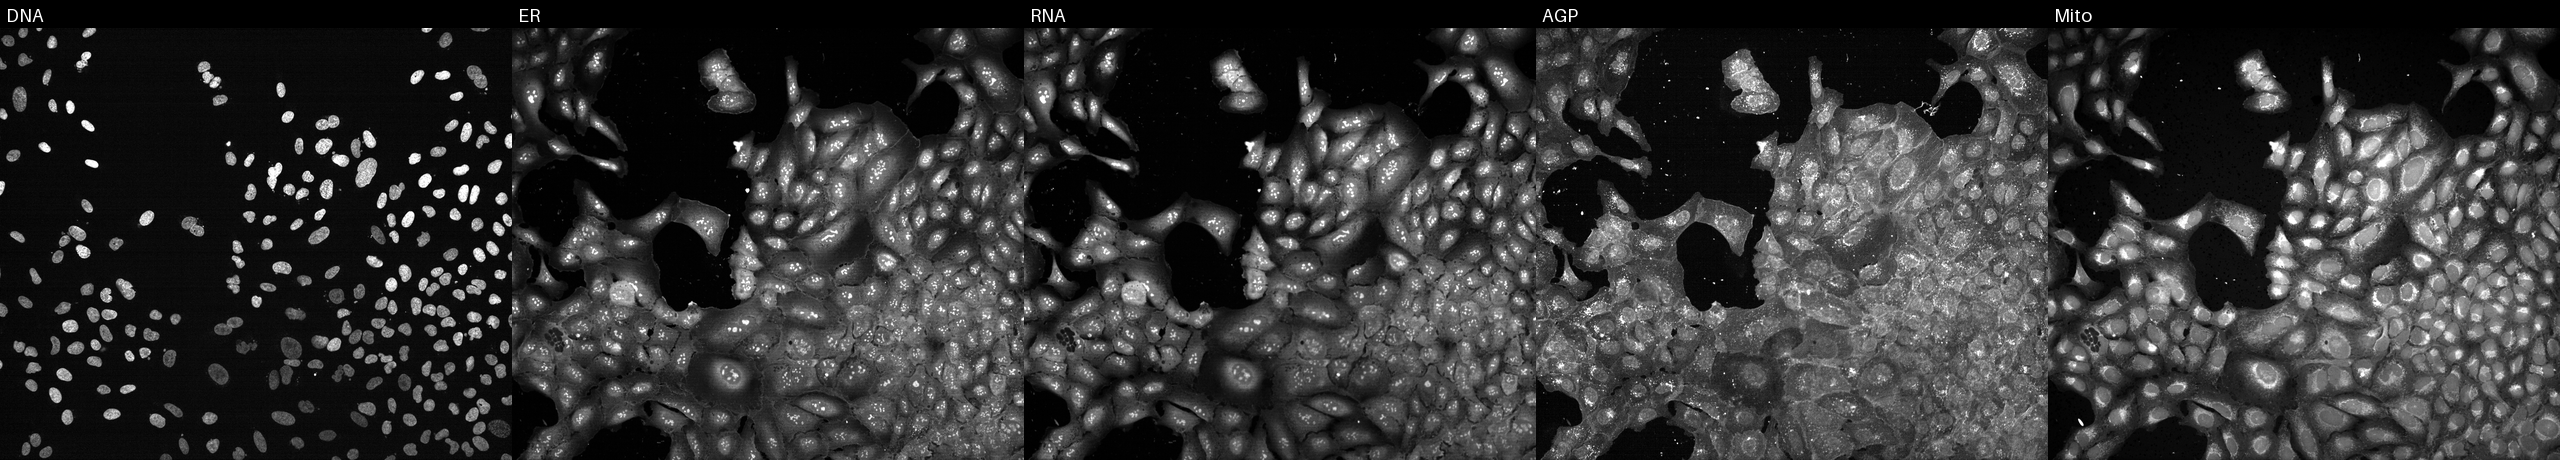
This image strip shows the five Cell Painting channels for a single field of U2OS cells following CRISPR knockout of KIF12. From left to right: DNA (nuclei); ER (endoplasmic reticulum); RNA (nucleoli and cytoplasmic RNA); AGP (actin cytoskeleton, Golgi, and plasma membrane); Mito (mitochondria). Source 13, plate CP-CC9-R1-02, well N04.